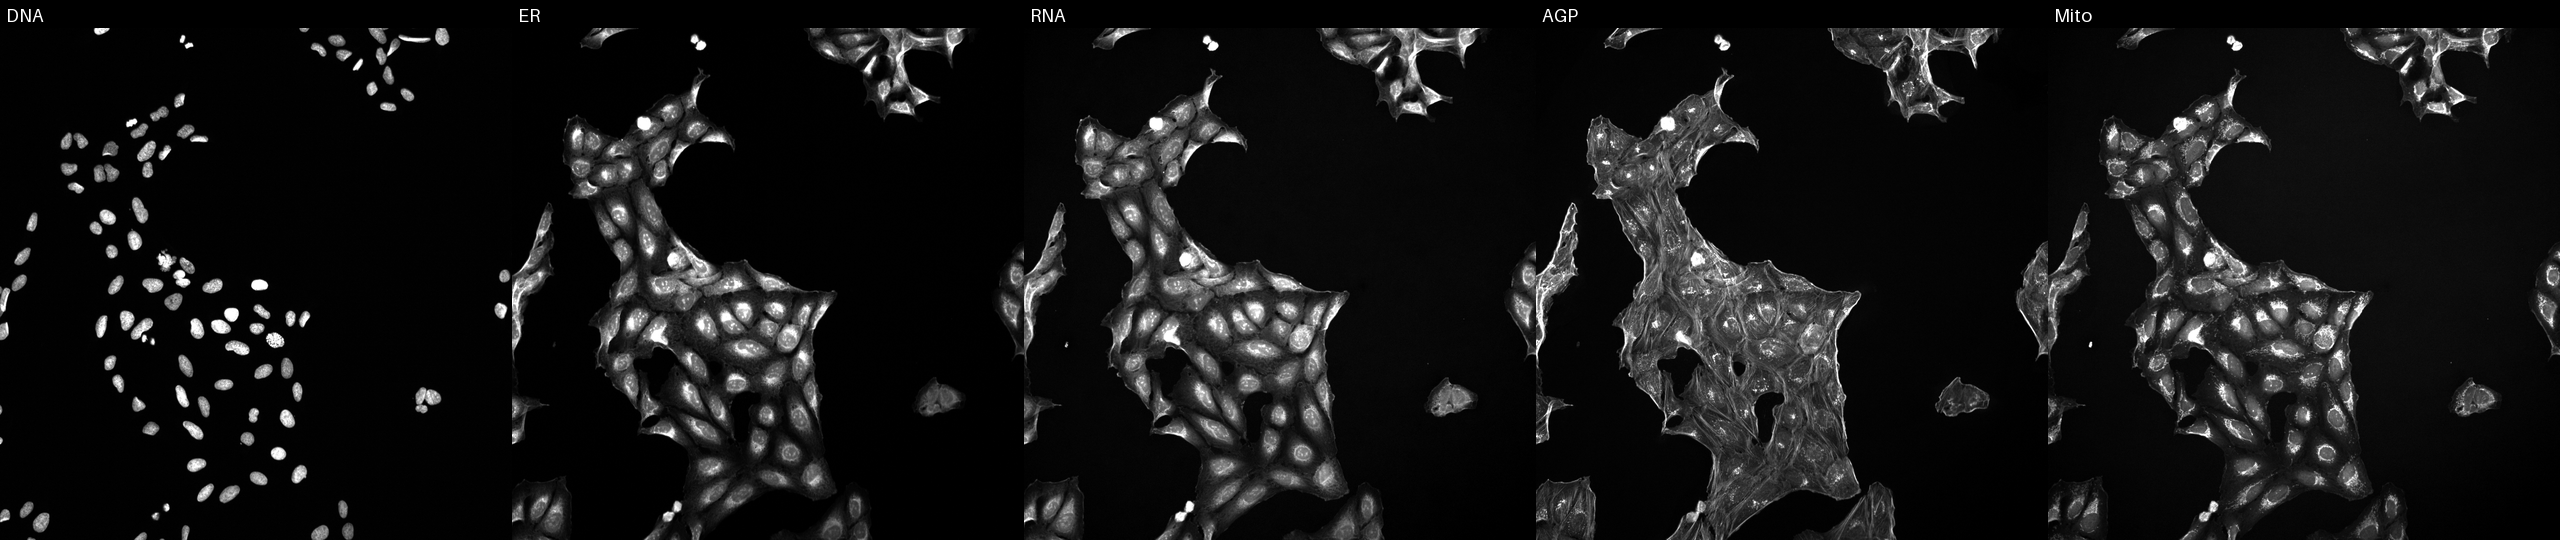
High-content fluorescence microscopy (Cell Painting). Cell line: U2OS. Perturbation: treated with a small-molecule compound (InChIKey NQDJXKOVJZTUJA-UHFFFAOYSA-N). The five panels, left to right, show DNA (nuclei); ER (endoplasmic reticulum); RNA (nucleoli and cytoplasmic RNA); AGP (actin cytoskeleton, Golgi, and plasma membrane); Mito (mitochondria).